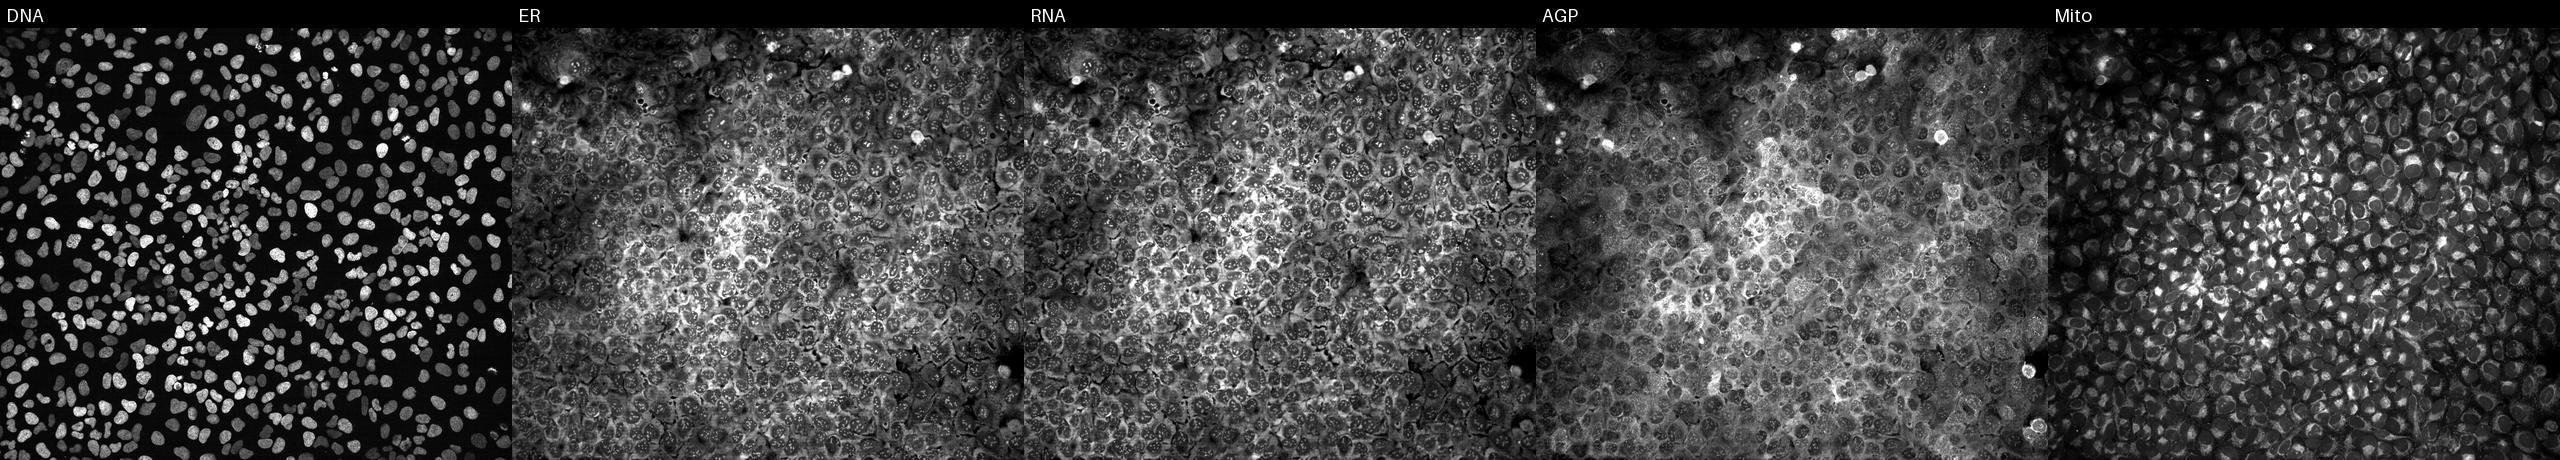
Five-channel Cell Painting image of U2OS cells CRISPR-edited to disrupt IDH3B. Panels show, left to right, DNA, ER, RNA, AGP, and Mito.